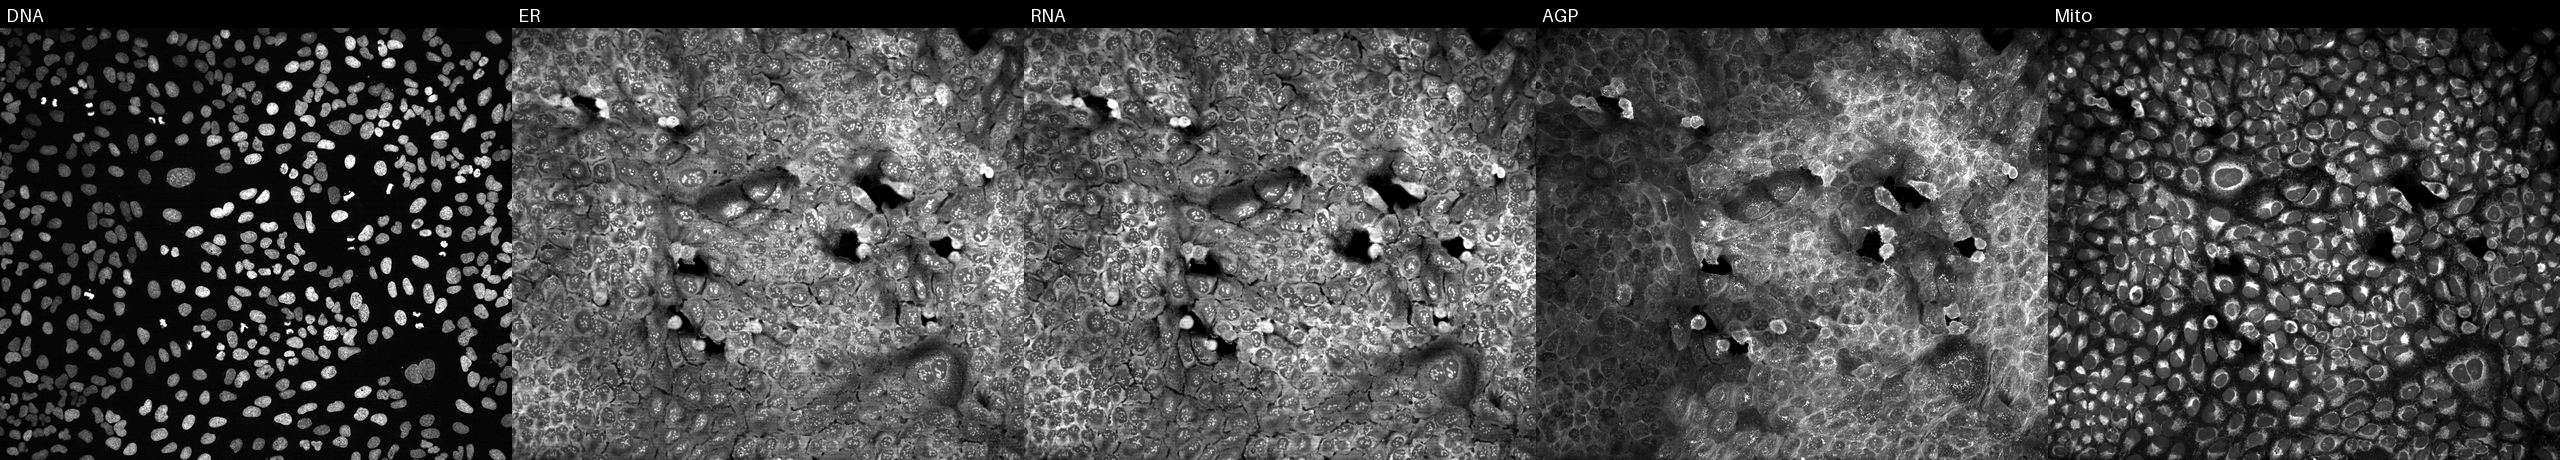
High-content fluorescence microscopy (Cell Painting). Cell line: U2OS. Perturbation: with UFSP2 knocked out by CRISPR. Panels show, left to right, DNA (nuclei); ER (endoplasmic reticulum); RNA (nucleoli and cytoplasmic RNA); AGP (actin cytoskeleton, Golgi, and plasma membrane); Mito (mitochondria).